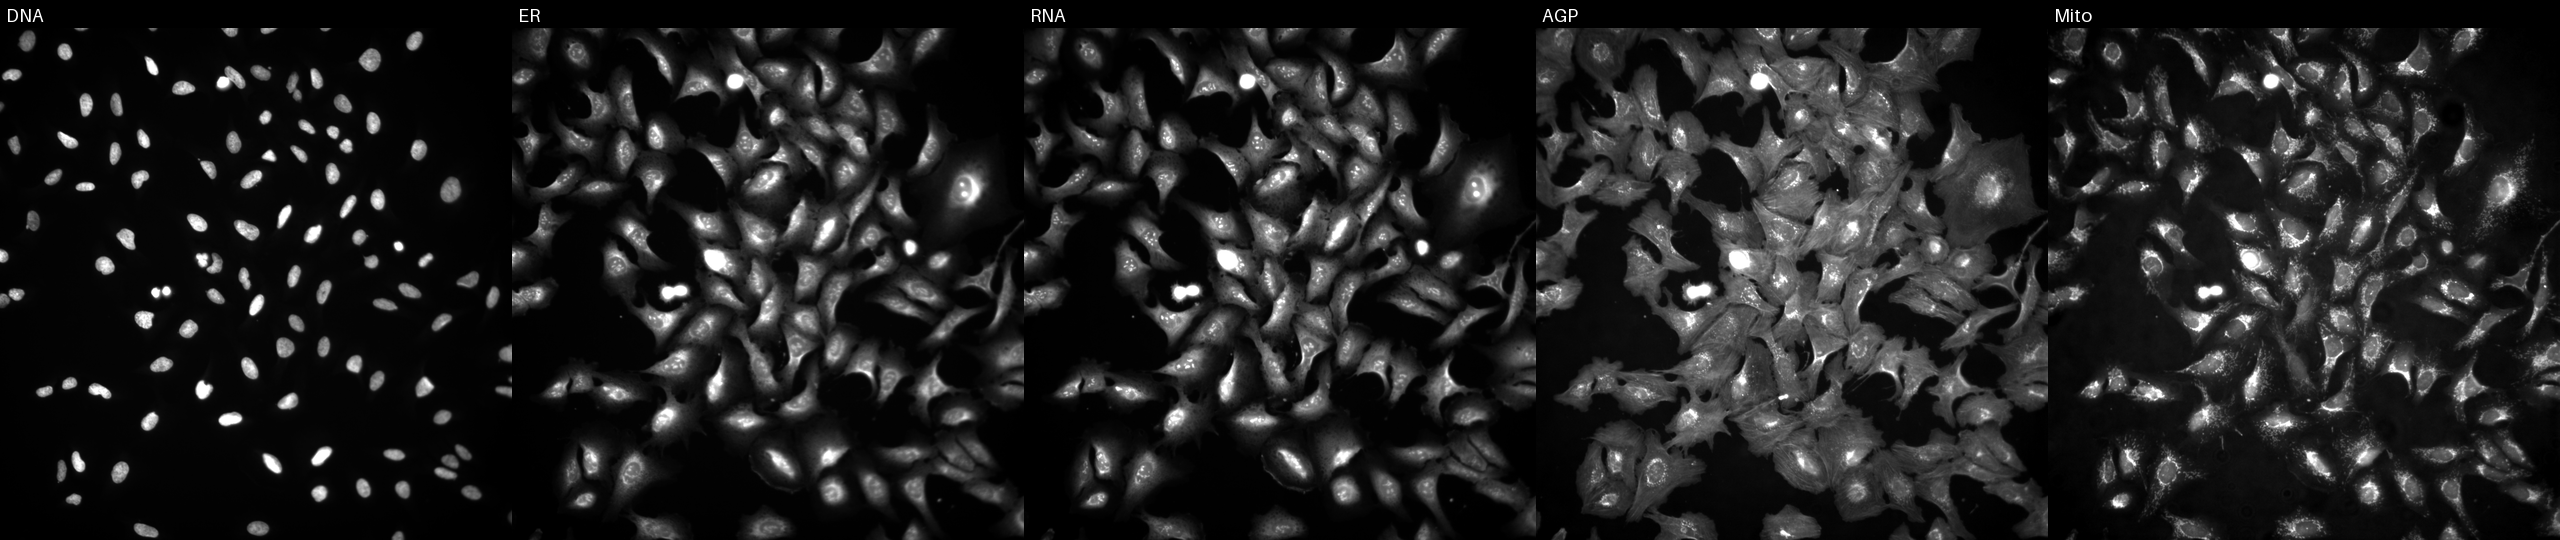
High-content fluorescence microscopy (Cell Painting). Cell line: U2OS. Perturbation: overexpressing ATM via ORF transduction. From left to right: DNA, ER, RNA, AGP, and Mito.